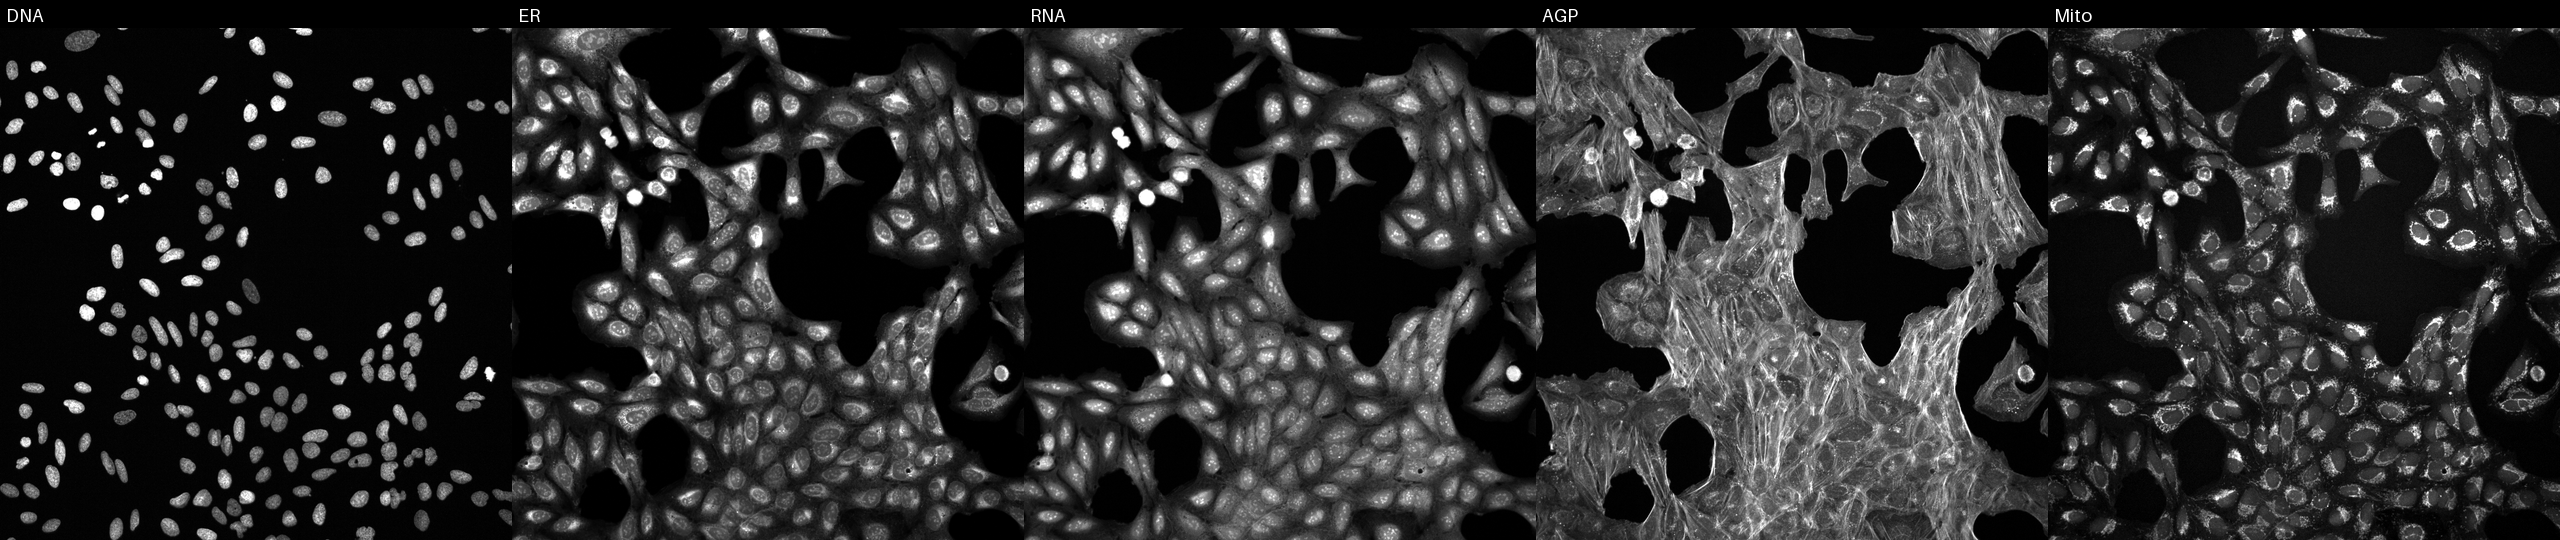
High-content fluorescence microscopy (Cell Painting). Cell line: U2OS. Perturbation: perturbed with a small-molecule compound (InChIKey XRVDGNKRPOAQTN-UHFFFAOYSA-N) [SMILES: CC(C)Oc1ccc(-c2nc(-c3cccc4c3CCC4NCCO)no2)cc1C#N] (JUMP id JCP2022_105621). Channels (left→right): DNA, ER, RNA, AGP, and Mito.